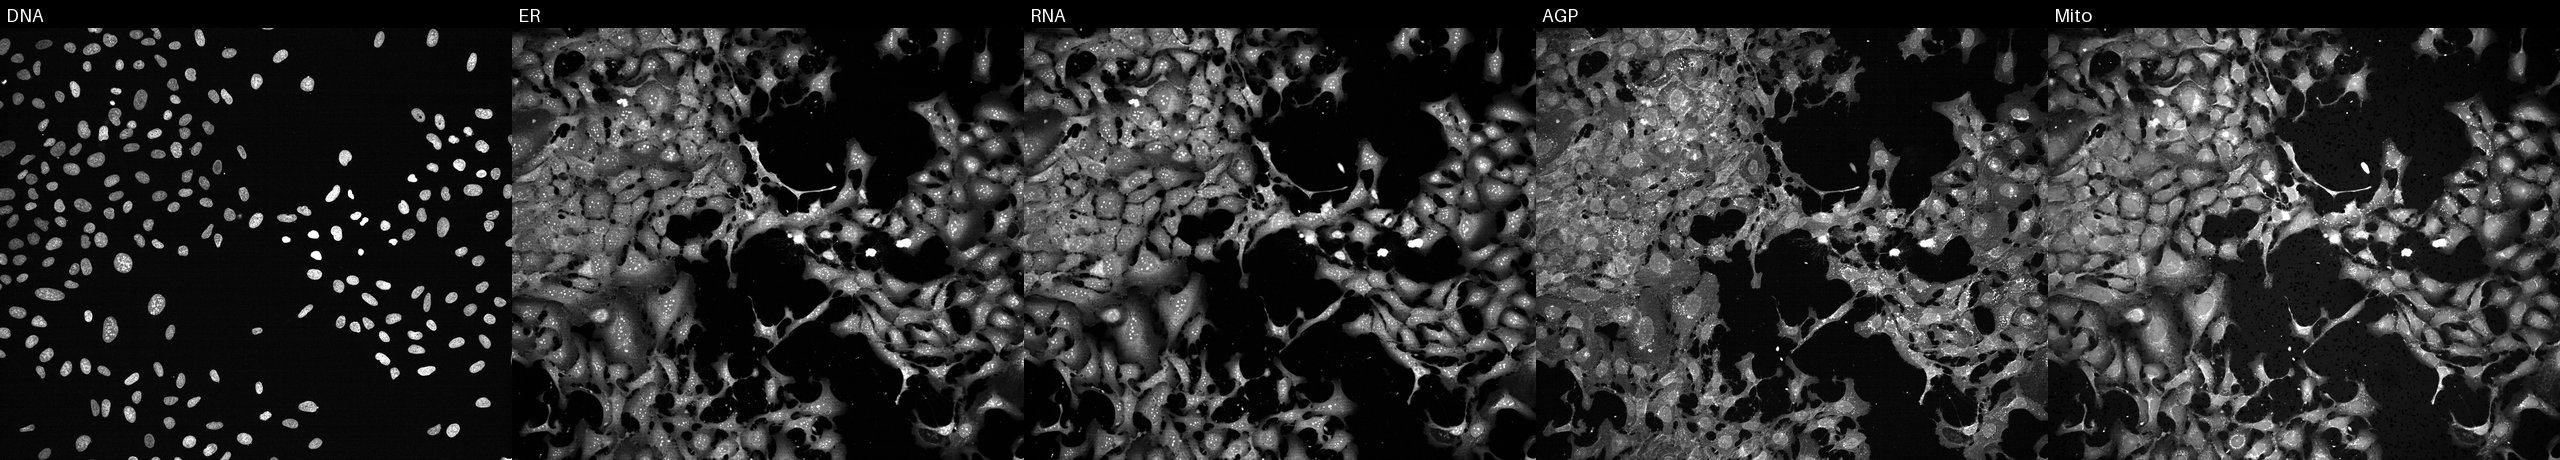
U2OS cells, Cell Painting assay, exposed to the positive-control compound FK-866. Panels show, left to right, Hoechst 33342, concanavalin A, SYTO 14, phalloidin and WGA, MitoTracker. Each panel is percentile-stretched 16-bit fluorescence.